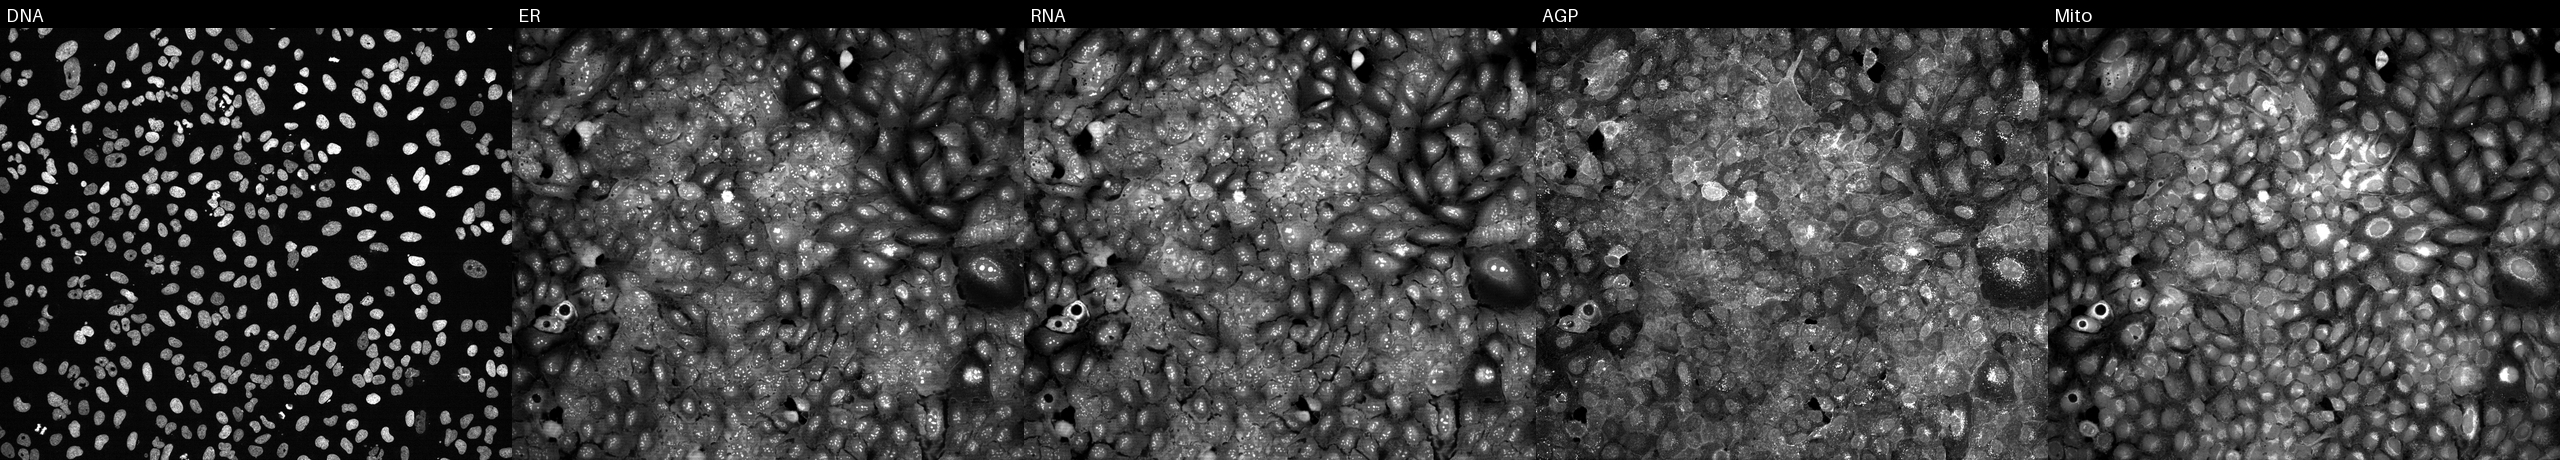
JUMP Cell Painting — CRISPR plate. U2OS cells with SFXN5 knocked out by CRISPR. From left to right: DNA, ER, RNA, AGP, and Mito.